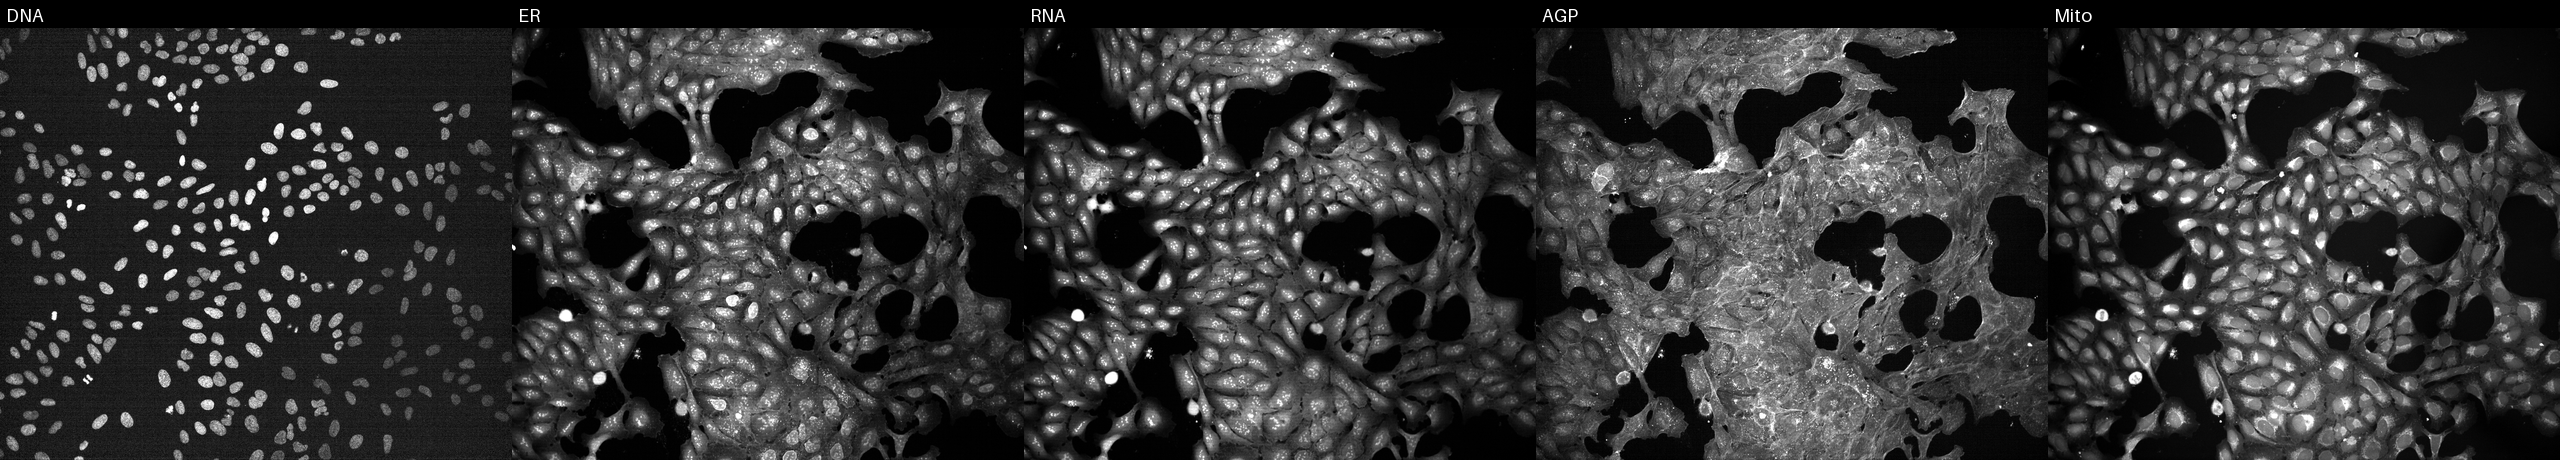
JUMP Cell Painting — TARGET2 plate. U2OS cells exposed to DMSO alone as a negative control (JUMP id JCP2022_033924). Channels (left→right): DNA (nuclei); ER (endoplasmic reticulum); RNA (nucleoli and cytoplasmic RNA); AGP (actin cytoskeleton, Golgi, and plasma membrane); Mito (mitochondria).